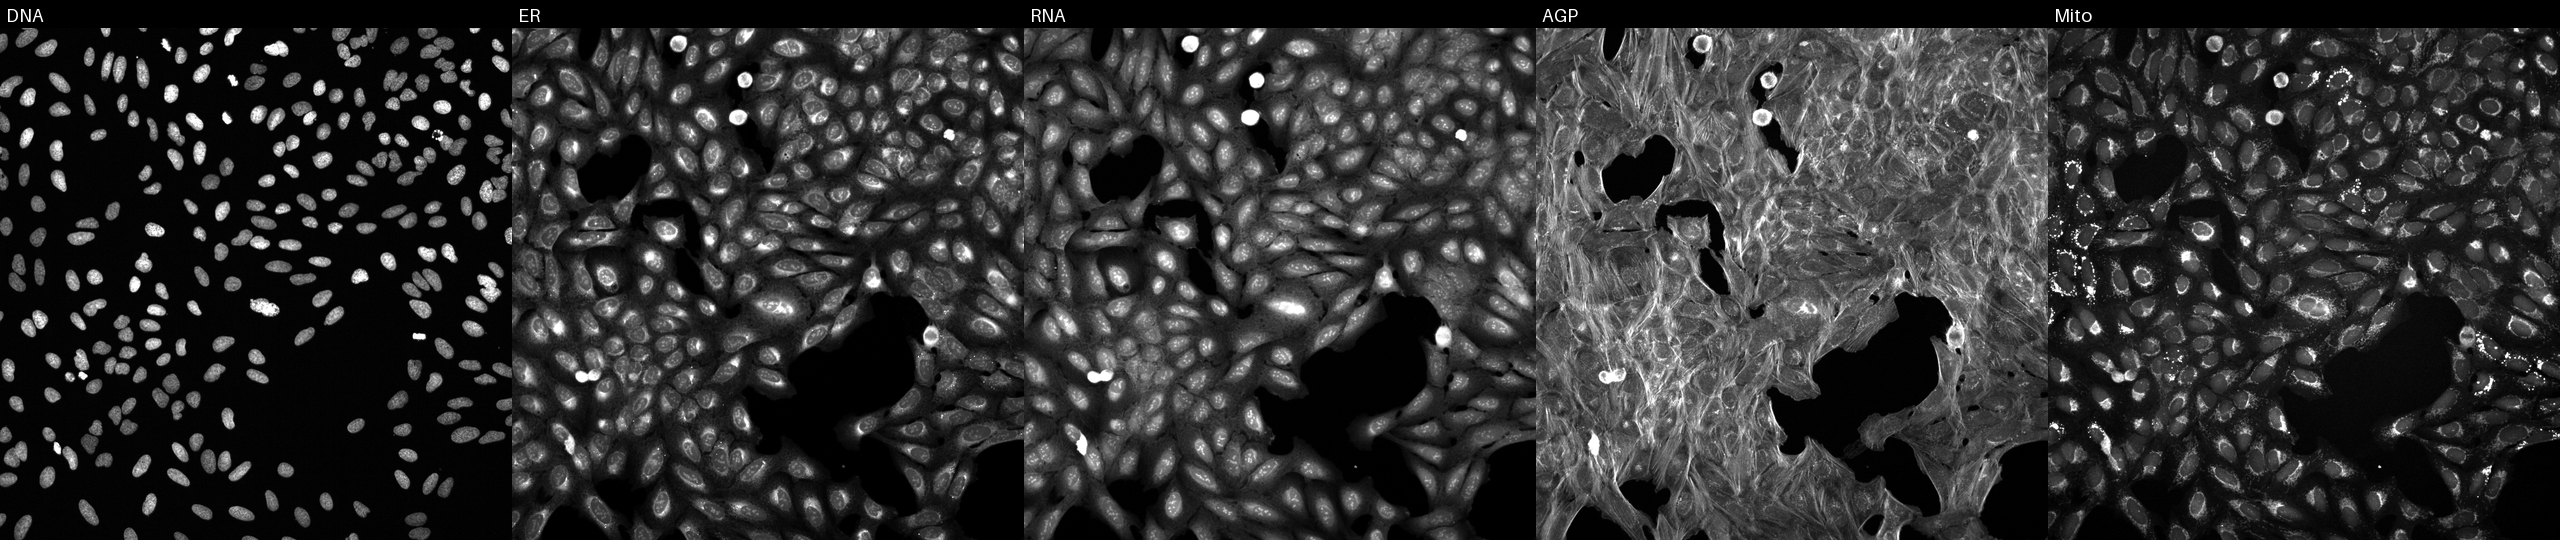
JUMP Cell Painting — TARGET2 plate. U2OS cells exposed to a small-molecule compound (InChIKey TXUZVZSFRXZGTL-UHFFFAOYSA-N) [SMILES: CCC(=C(c1ccc(O)cc1)c1ccc(OCCN(C)C)cc1)c1ccccc1] (JUMP id JCP2022_087444). Channels (left→right): DNA (nuclei); ER (endoplasmic reticulum); RNA (nucleoli and cytoplasmic RNA); AGP (actin cytoskeleton, Golgi, and plasma membrane); Mito (mitochondria). Source 6, plate 110000293093, well C15.